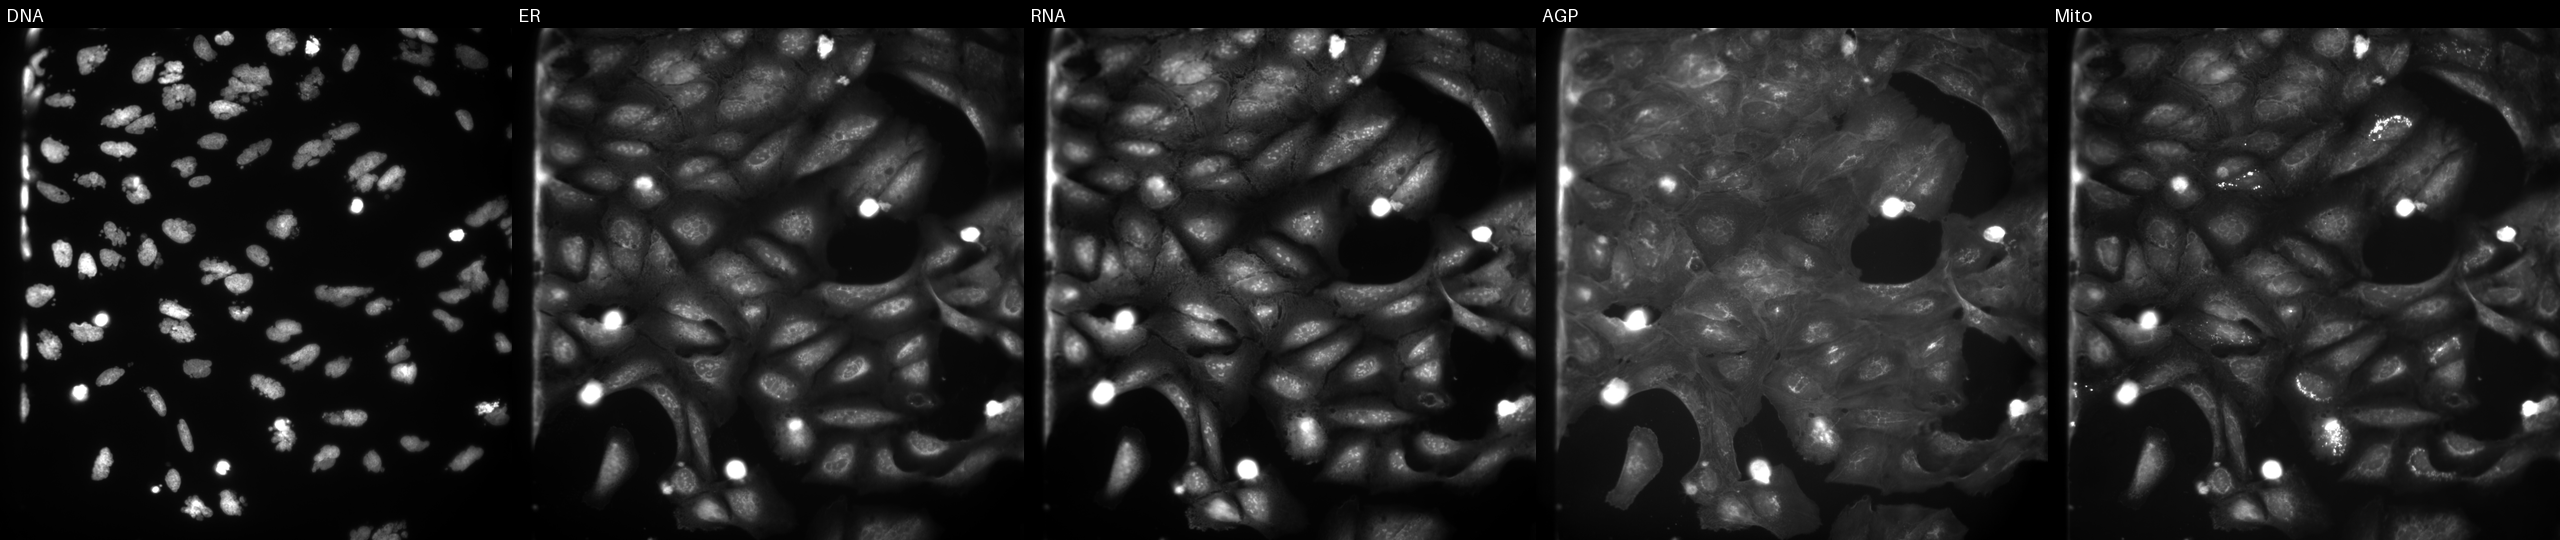
JUMP Cell Painting — COMPOUND plate. U2OS cells treated with AMG900 (positive-control compound). Channels (left→right): Hoechst 33342, concanavalin A, SYTO 14, phalloidin and WGA, MitoTracker.